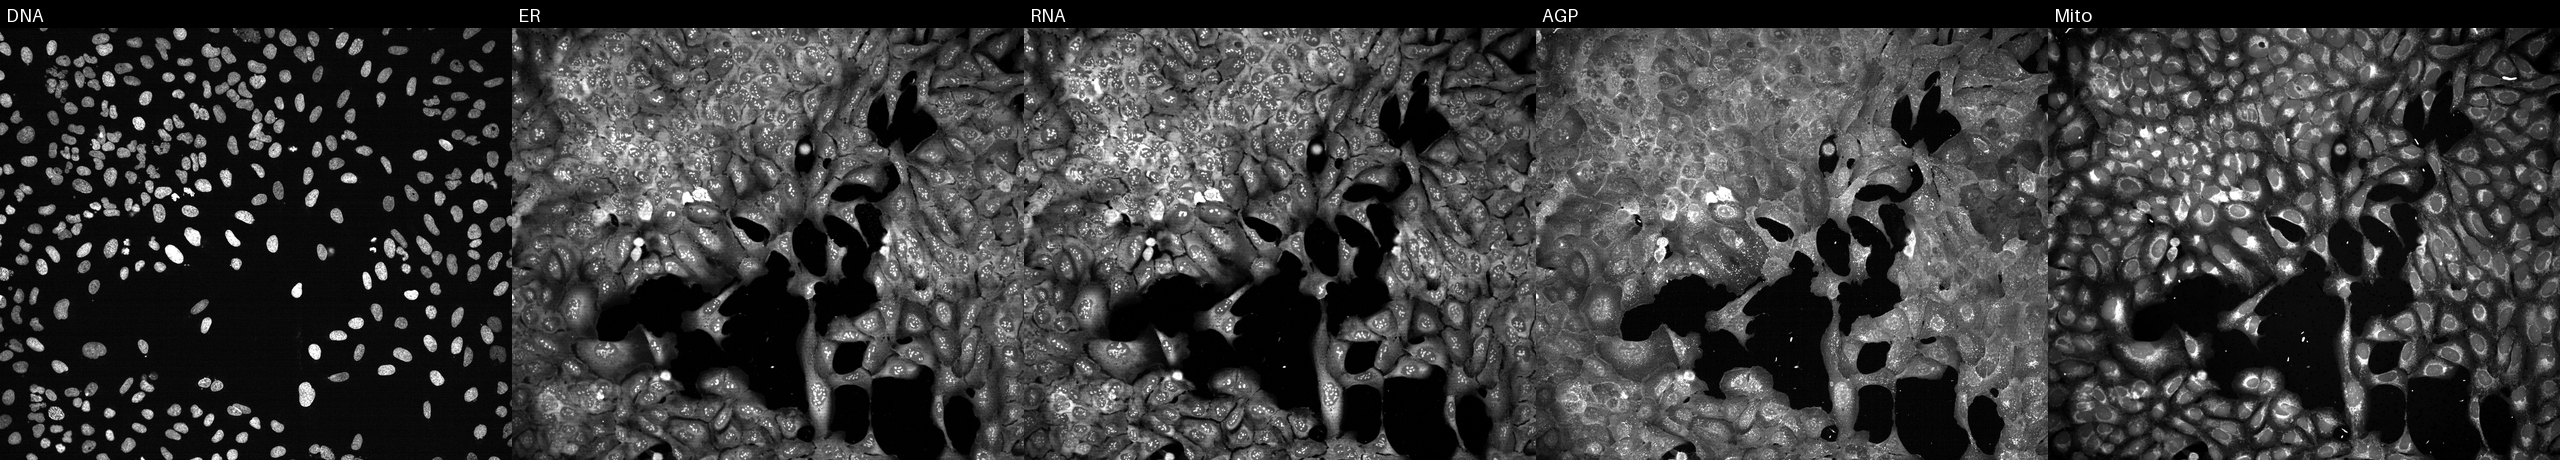
U2OS cells, Cell Painting assay, CRISPR-edited to disrupt GPAT4. Panels show, left to right, Hoechst 33342, concanavalin A, SYTO 14, phalloidin and WGA, MitoTracker. Each panel is percentile-stretched 16-bit fluorescence.